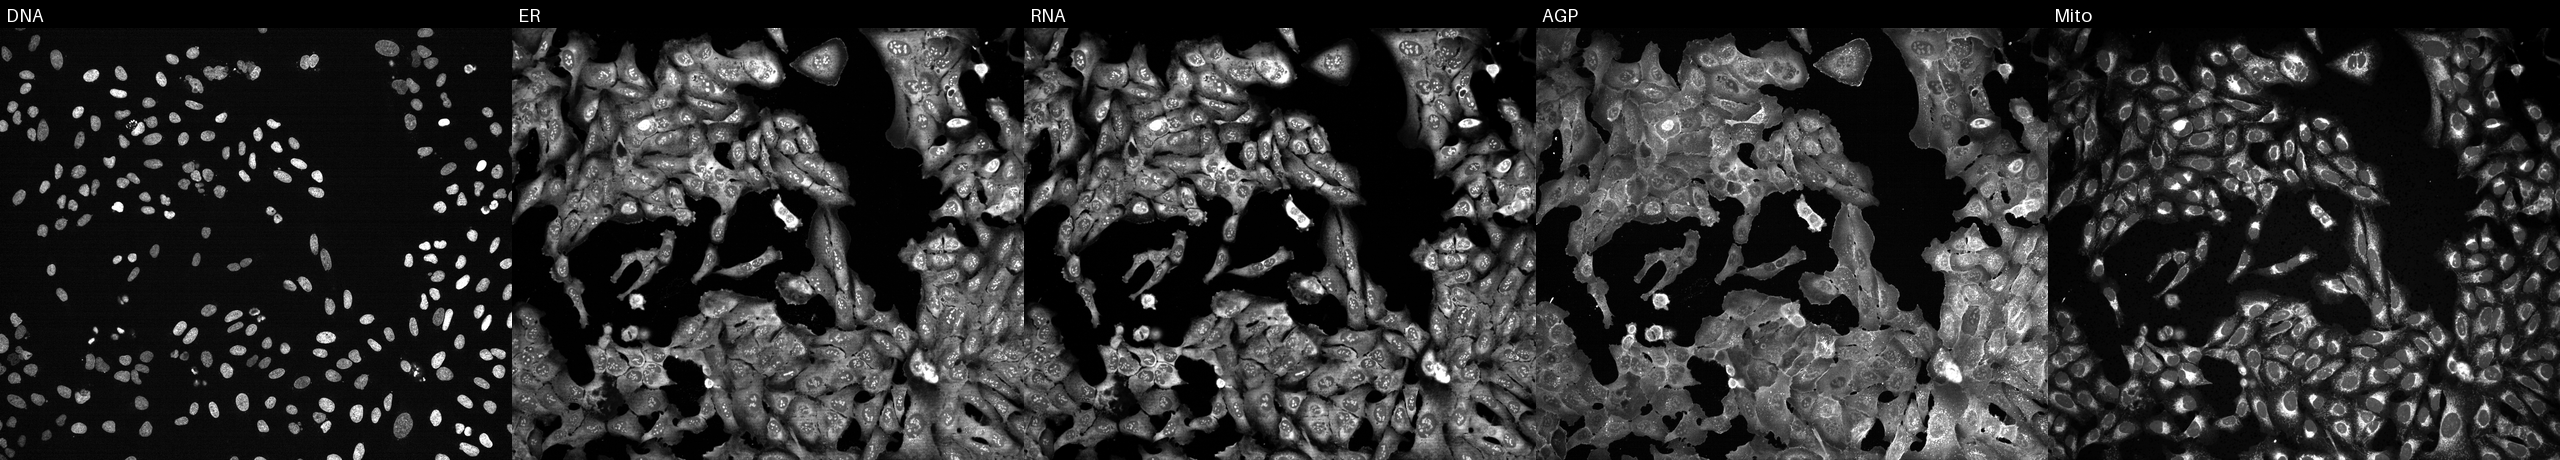
Channels (left→right): DNA, ER, RNA, AGP, and Mito. U2OS osteosarcoma cells with NLGN3 knocked out by CRISPR. Cell Painting assay, JUMP-CP dataset. Source 13, plate CP-CC9-R6-19, well B05.